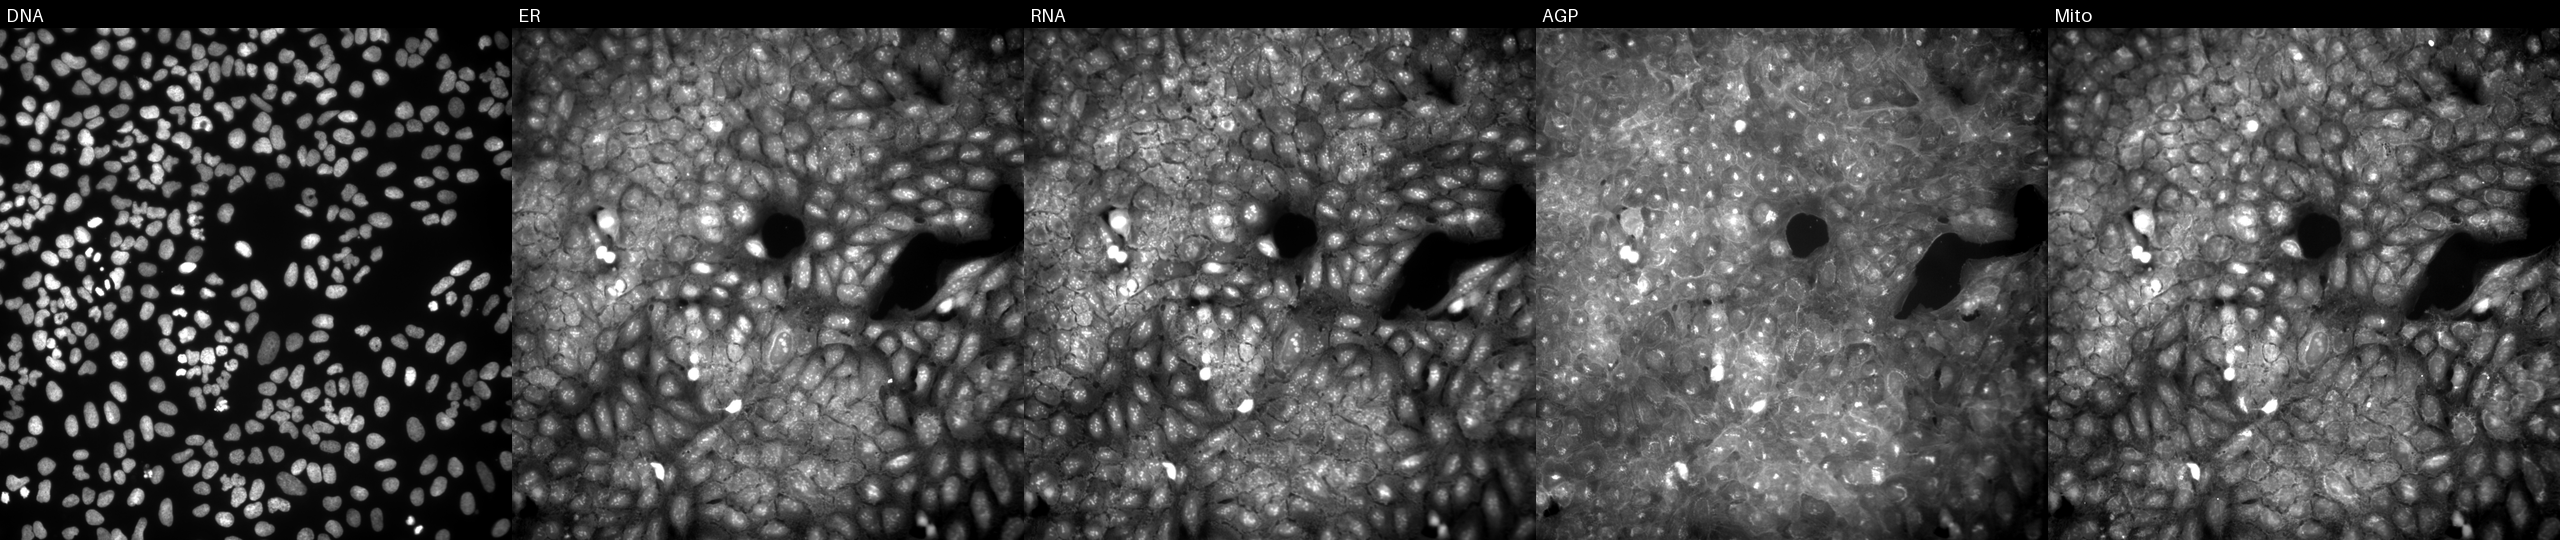
JUMP Cell Painting — COMPOUND plate. U2OS cells exposed to a small-molecule compound (InChIKey VWZYYADNGALDJX-UHFFFAOYSA-N) (JUMP id JCP2022_096860). The five panels, left to right, show DNA (nuclei); ER (endoplasmic reticulum); RNA (nucleoli and cytoplasmic RNA); AGP (actin cytoskeleton, Golgi, and plasma membrane); Mito (mitochondria). Source 9, plate GR00003381, well T41.